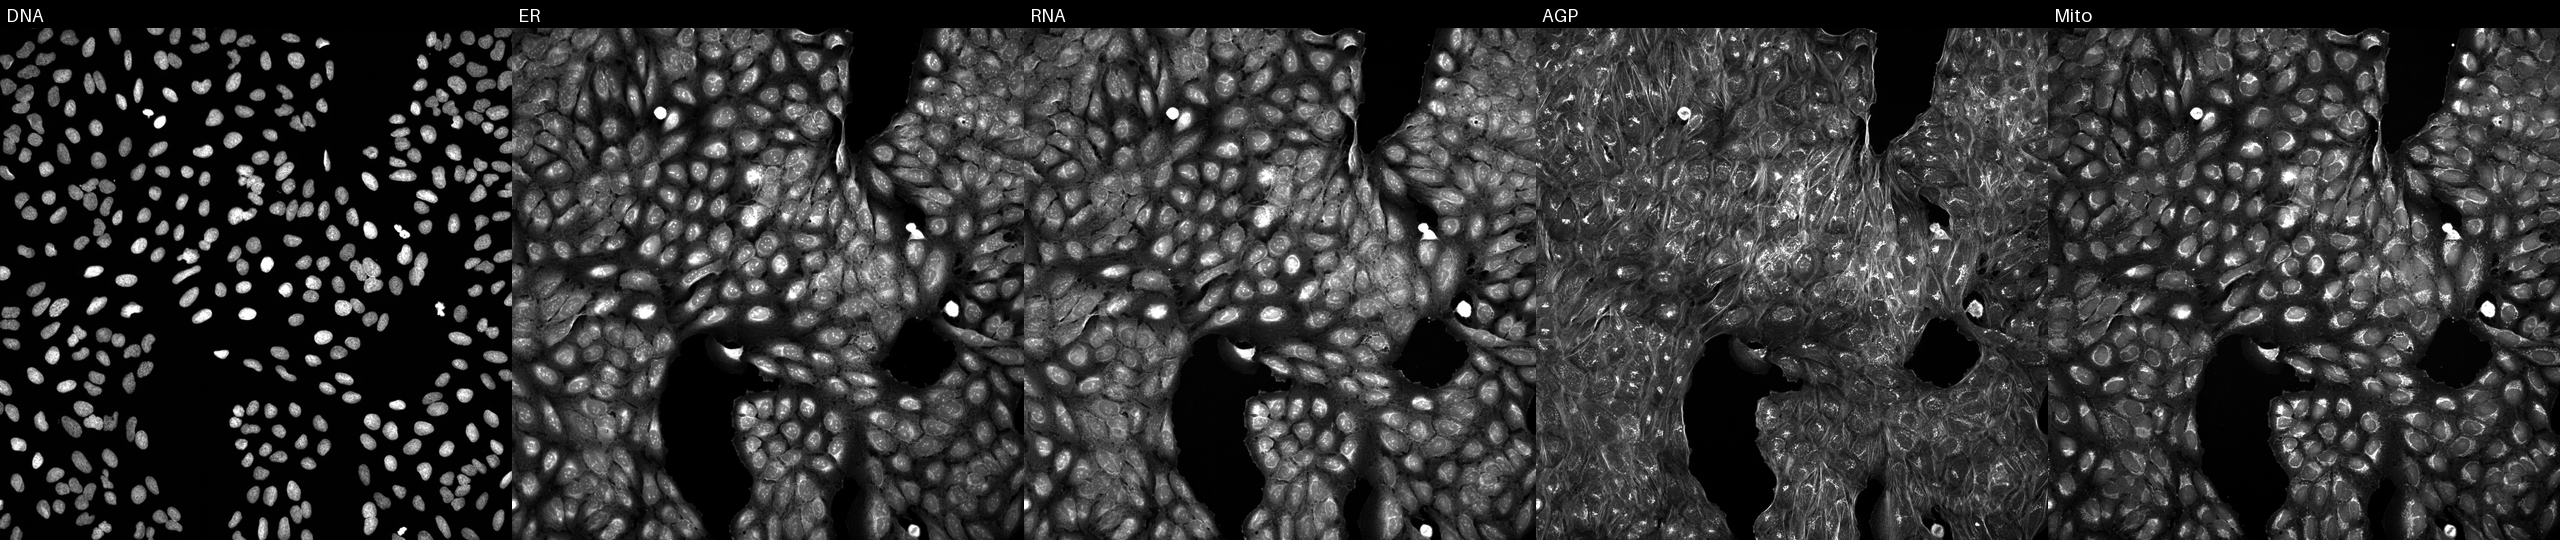
This image strip shows the five Cell Painting channels for a single field of U2OS cells treated with a small-molecule compound (InChIKey FFTPZJCXKVAXLI-UHFFFAOYSA-N). Channels (left→right): Hoechst 33342, concanavalin A, SYTO 14, phalloidin and WGA, MitoTracker.